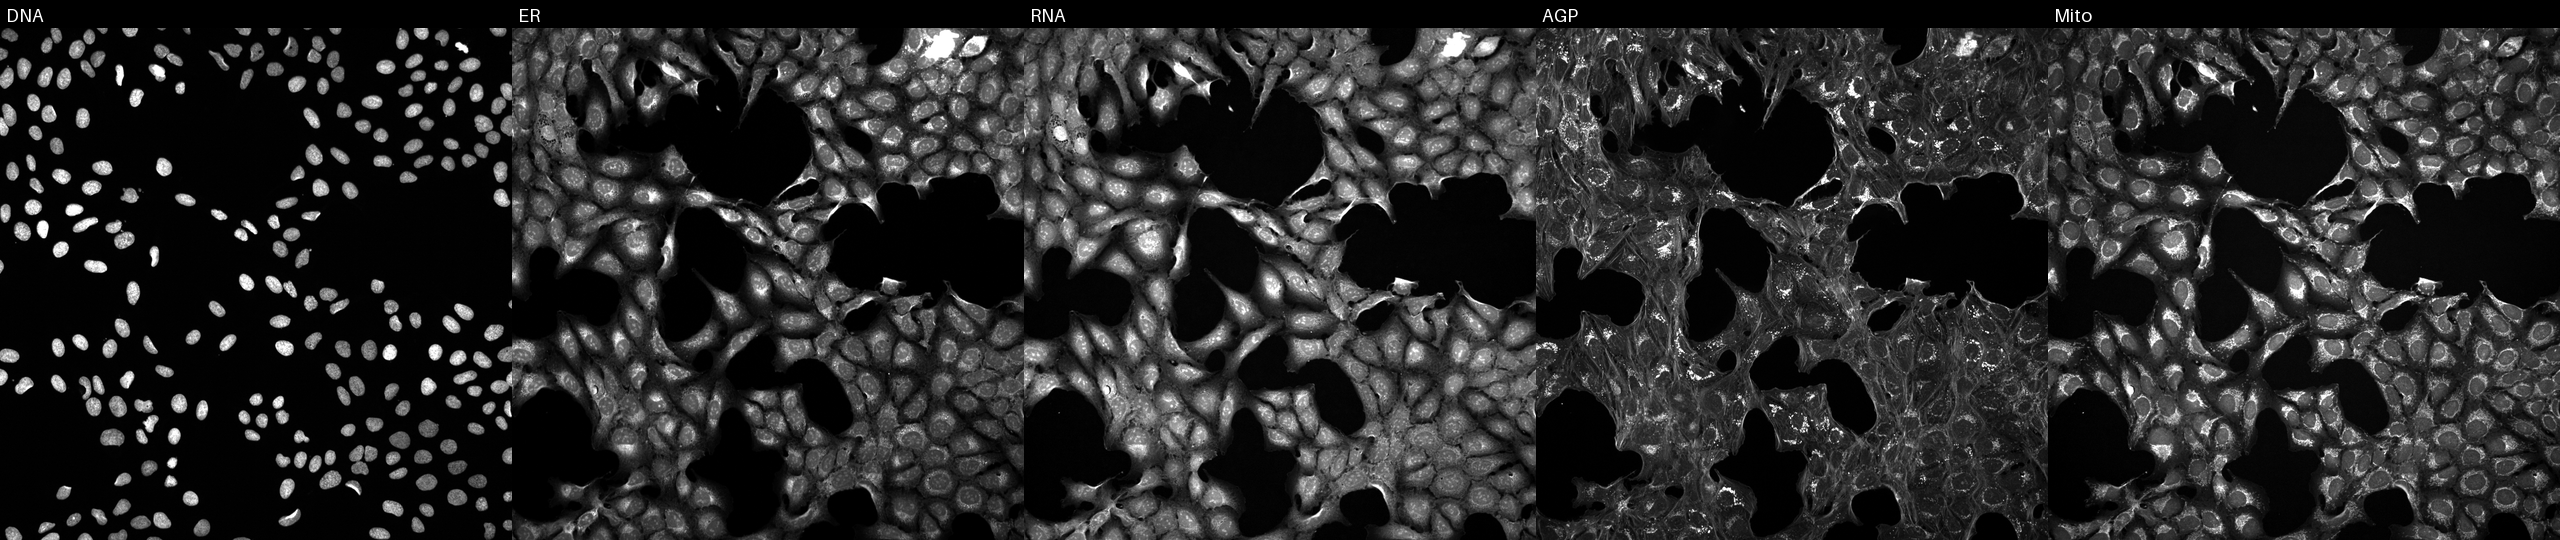
Channels (left→right): DNA, ER, RNA, AGP, and Mito. U2OS osteosarcoma cells treated with a small-molecule compound (InChIKey ZYVXTMKTGDARKR-UHFFFAOYSA-N). Cell Painting assay, JUMP-CP dataset.